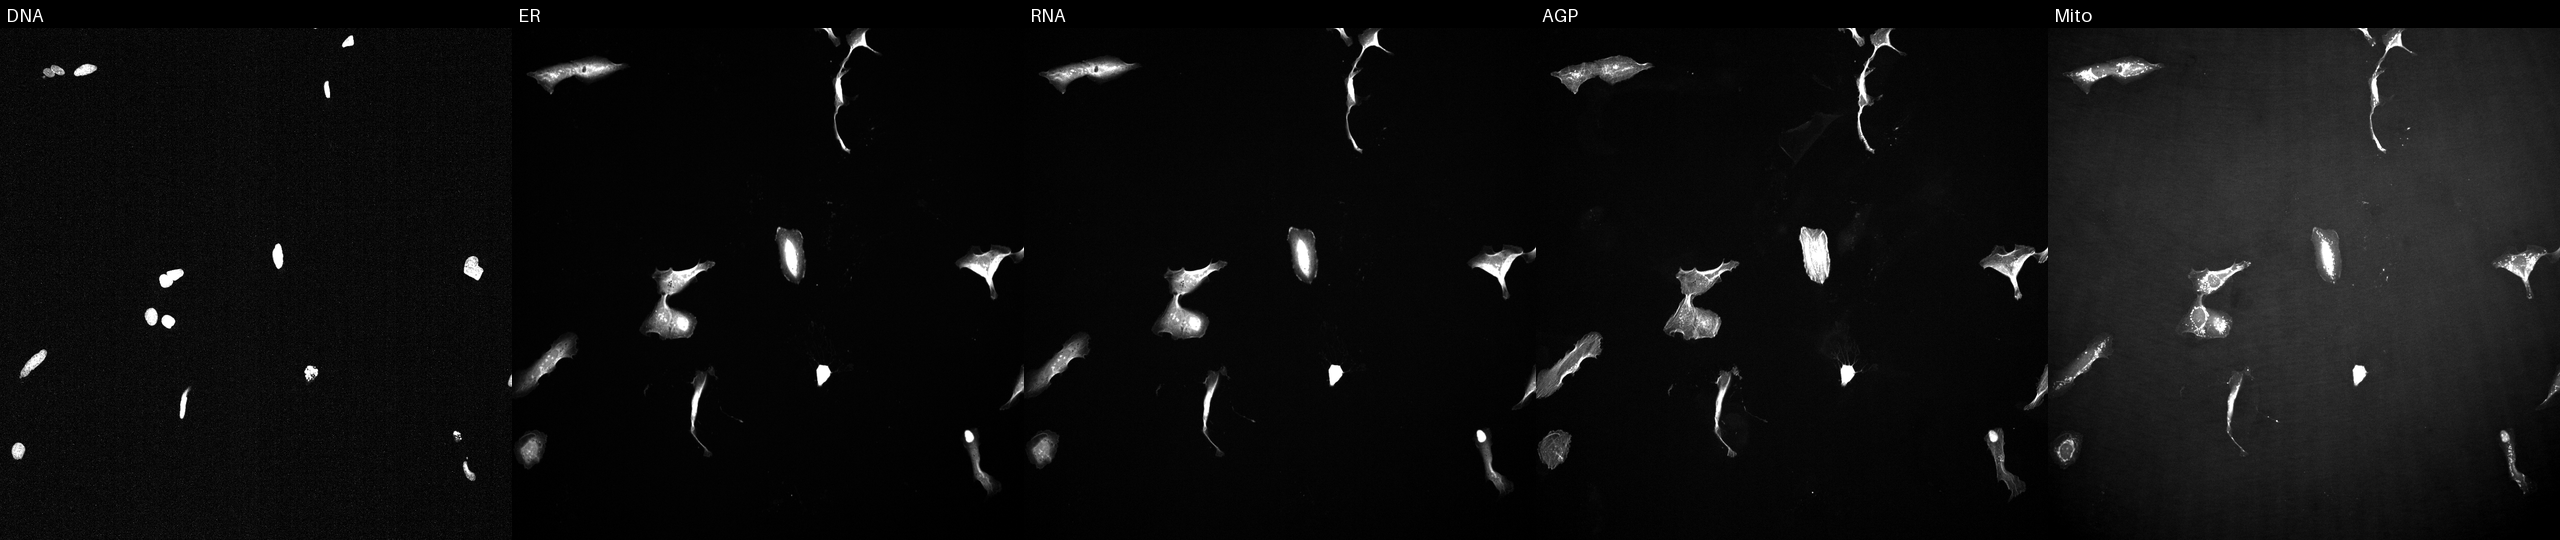
Channels (left→right): DNA (nuclei); ER (endoplasmic reticulum); RNA (nucleoli and cytoplasmic RNA); AGP (actin cytoskeleton, Golgi, and plasma membrane); Mito (mitochondria). U2OS osteosarcoma cells perturbed with a small-molecule compound (InChIKey YKJYKKNCCRKFSL-UHFFFAOYSA-N) [SMILES: COc1ccc(CC2NCC(O)C2OC(C)=O)cc1] (JUMP id JCP2022_109043). Cell Painting assay, JUMP-CP dataset. Source 2, plate 1053600674, well L09.